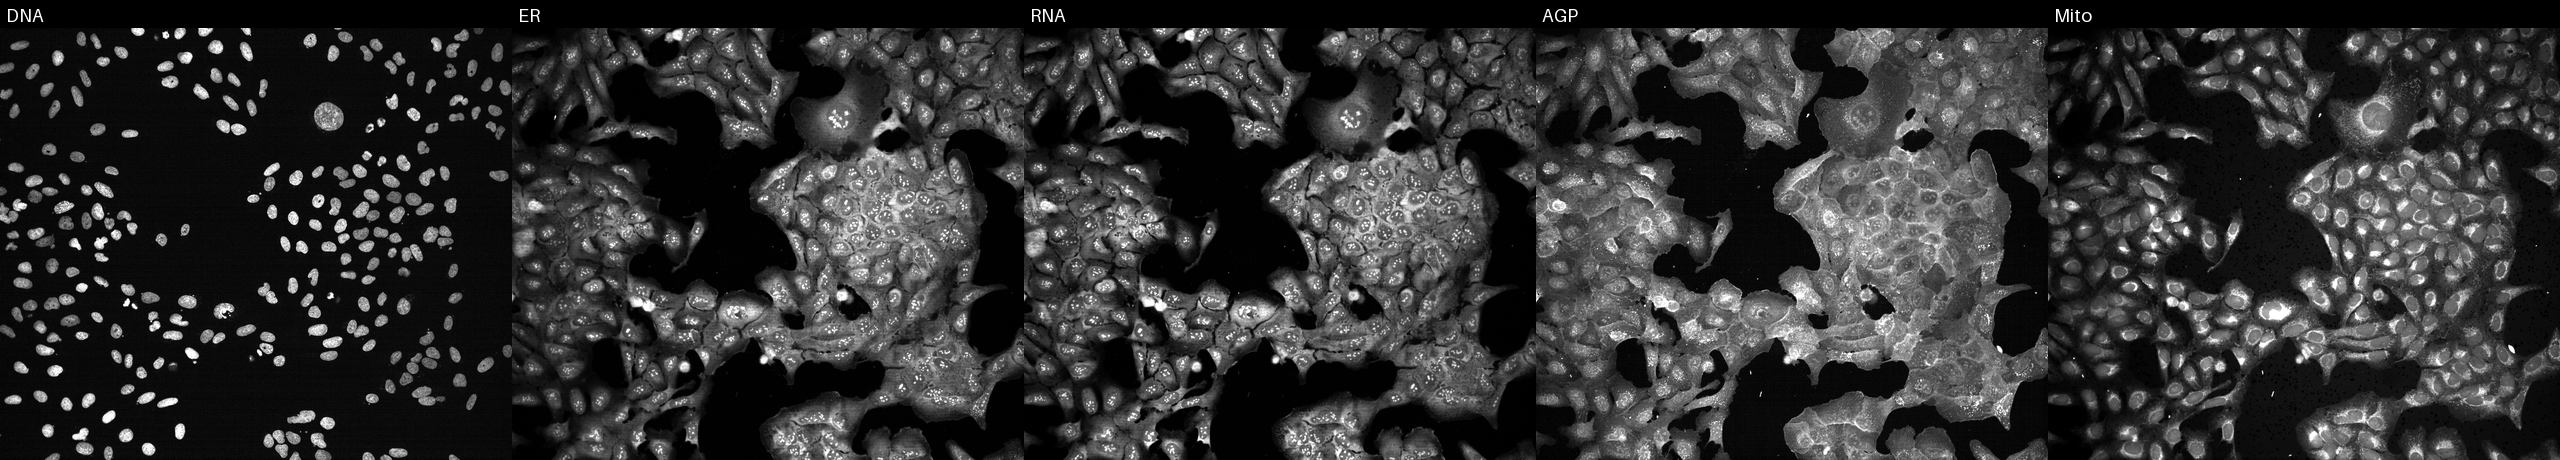
U2OS cells, Cell Painting assay, with IL11RA knocked out by CRISPR (JUMP id JCP2022_803364). Panels show, left to right, DNA, ER, RNA, AGP, and Mito. Each panel is percentile-stretched 16-bit fluorescence. Source 13, plate CP-CC9-R5-01, well D22.